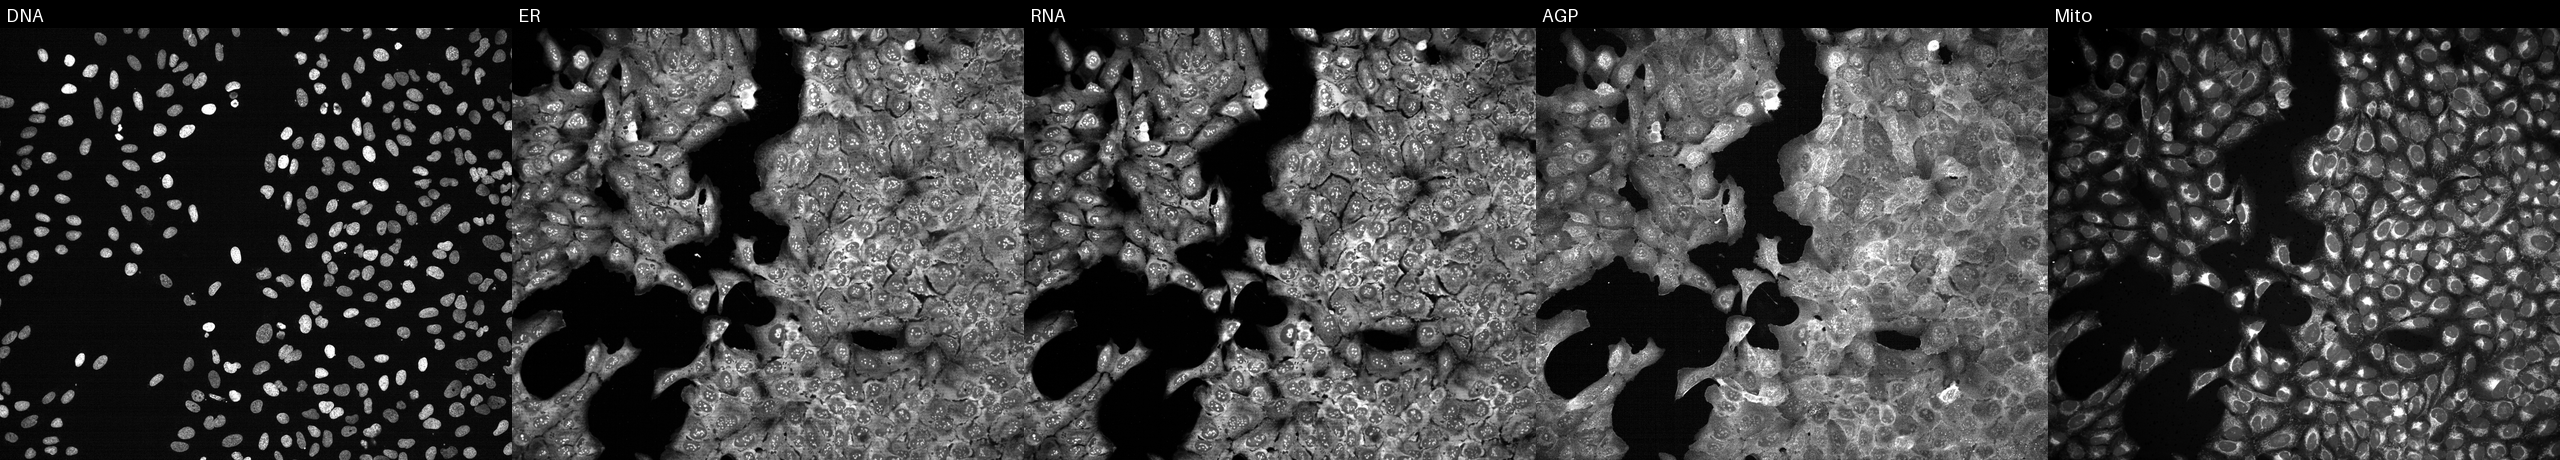
From left to right: Hoechst 33342, concanavalin A, SYTO 14, phalloidin and WGA, MitoTracker. U2OS osteosarcoma cells with ATP8B4 knocked out by CRISPR (JUMP id JCP2022_800752). Cell Painting assay, JUMP-CP dataset.